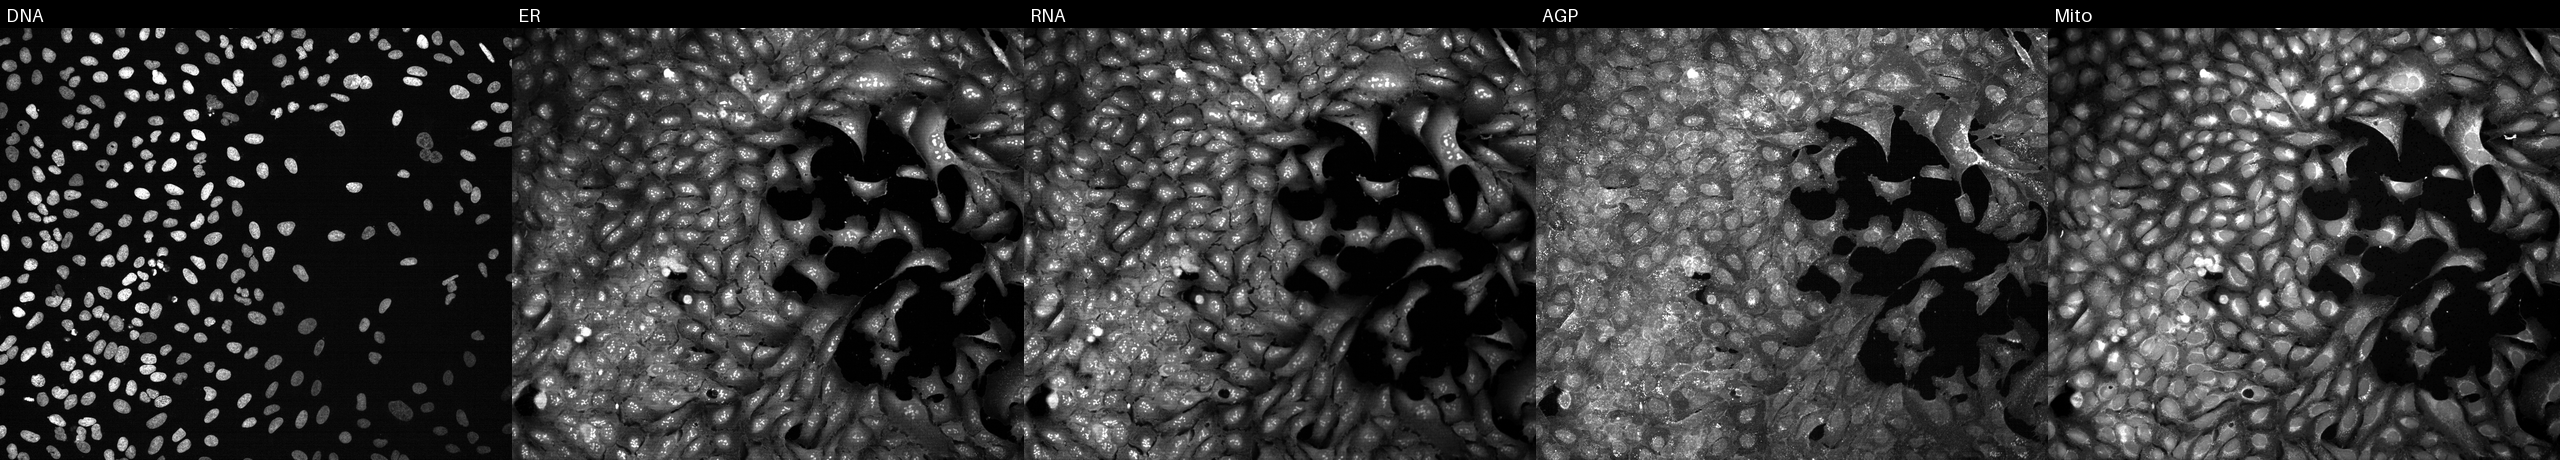
This image strip shows the five Cell Painting channels for a single field of U2OS cells CRISPR-edited to disrupt MAP2 (JUMP id JCP2022_803975). The five panels, left to right, show DNA, ER, RNA, AGP, and Mito. Source 13, plate CP-CC9-R1-01, well I19.